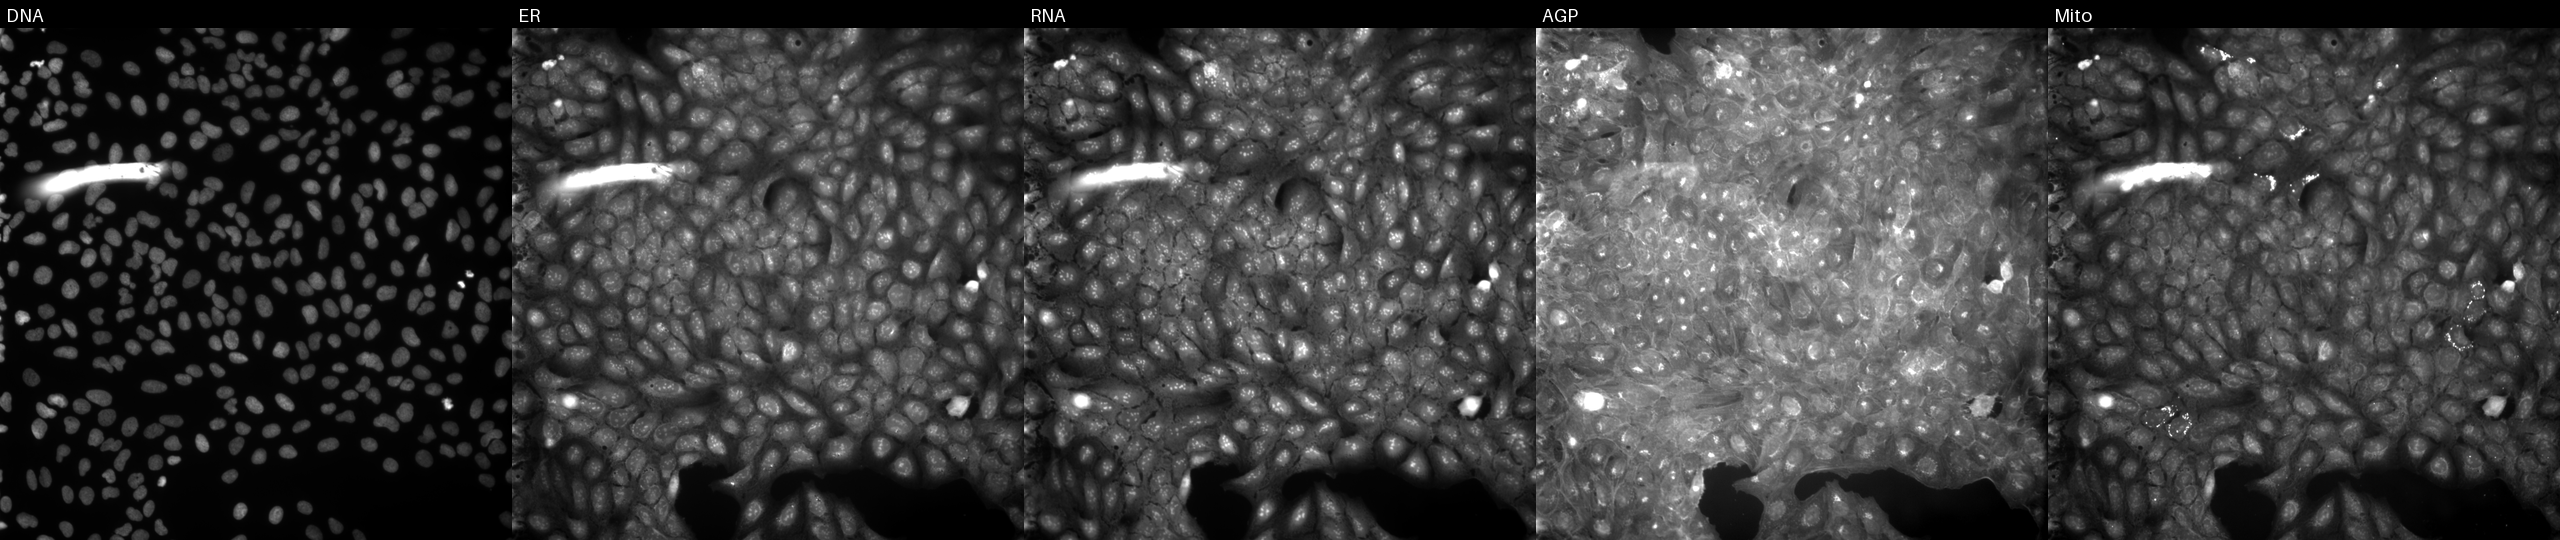
The five panels, left to right, show Hoechst 33342, concanavalin A, SYTO 14, phalloidin and WGA, MitoTracker. U2OS osteosarcoma cells treated with a small-molecule compound (InChIKey SMNHDMUMYYOVOG-UHFFFAOYSA-N) (JUMP id JCP2022_084208). Cell Painting assay, JUMP-CP dataset. Source 9, plate GR00003381, well U17.